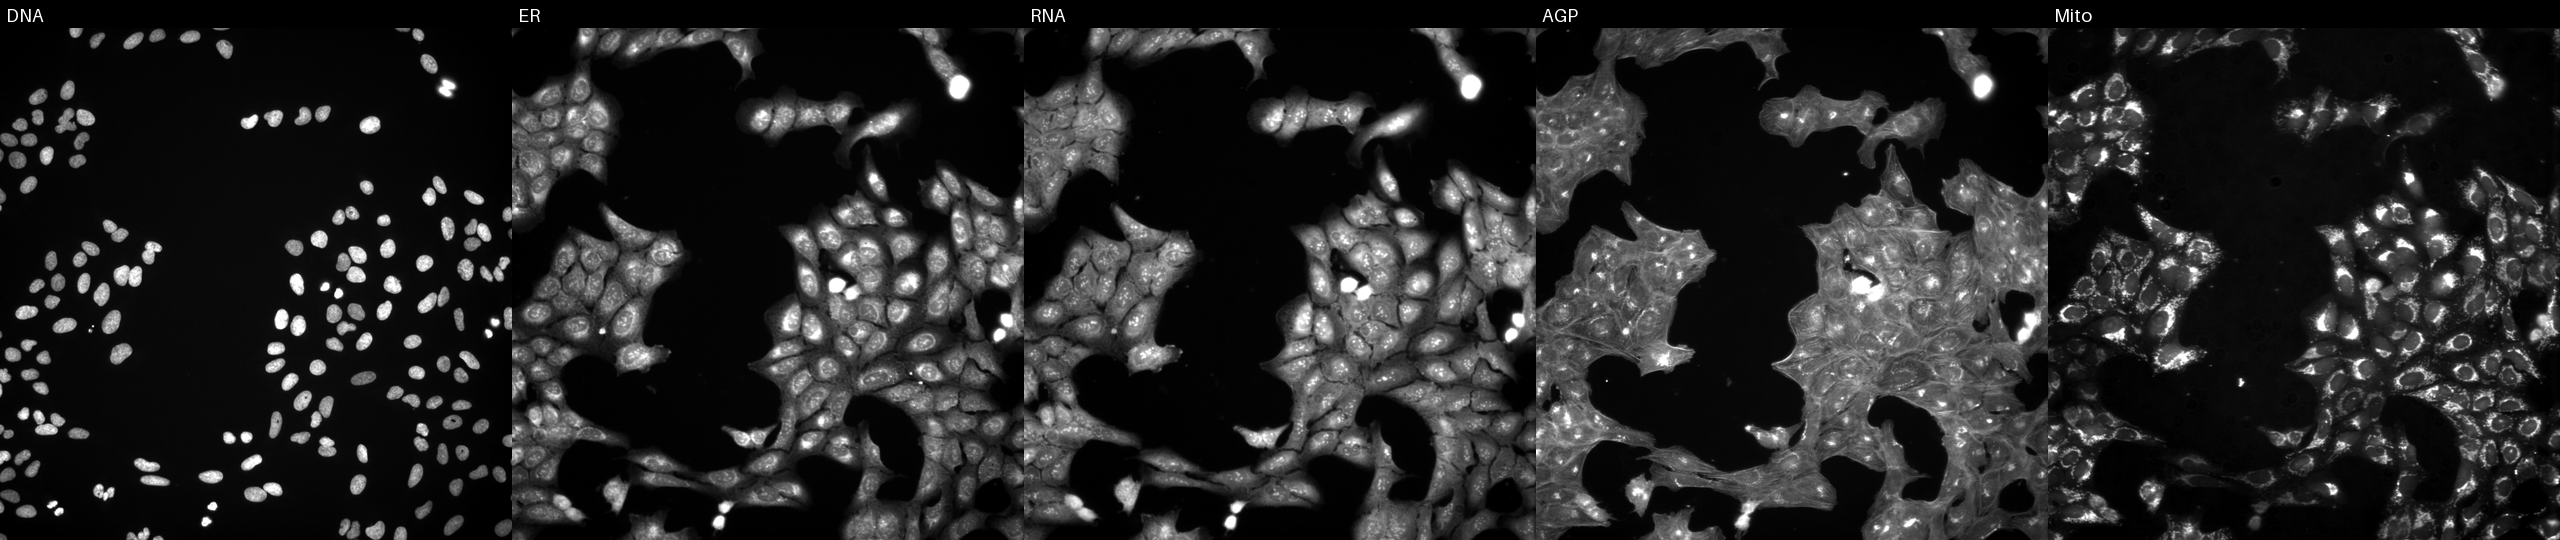
Panels show, left to right, DNA (nuclei); ER (endoplasmic reticulum); RNA (nucleoli and cytoplasmic RNA); AGP (actin cytoskeleton, Golgi, and plasma membrane); Mito (mitochondria). U2OS osteosarcoma cells treated with a small-molecule compound. Cell Painting assay, JUMP-CP dataset.